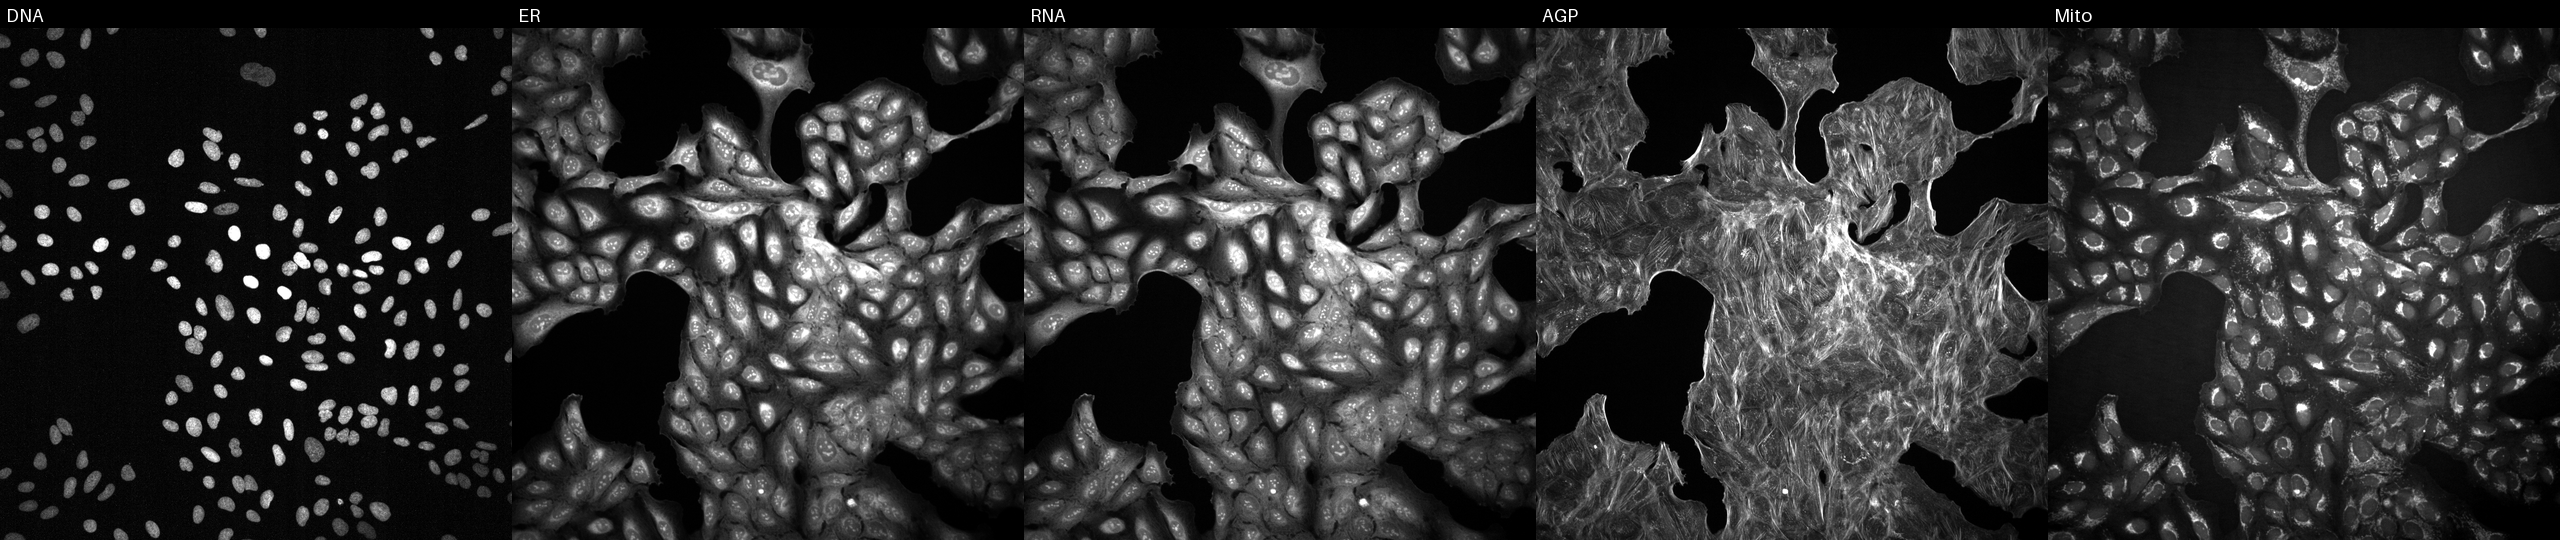
High-content fluorescence microscopy (Cell Painting). Cell line: U2OS. Perturbation: perturbed with a small-molecule compound (InChIKey QUGDTMONBLMLLD-UHFFFAOYSA-N). The five panels, left to right, show DNA (nuclei); ER (endoplasmic reticulum); RNA (nucleoli and cytoplasmic RNA); AGP (actin cytoskeleton, Golgi, and plasma membrane); Mito (mitochondria).